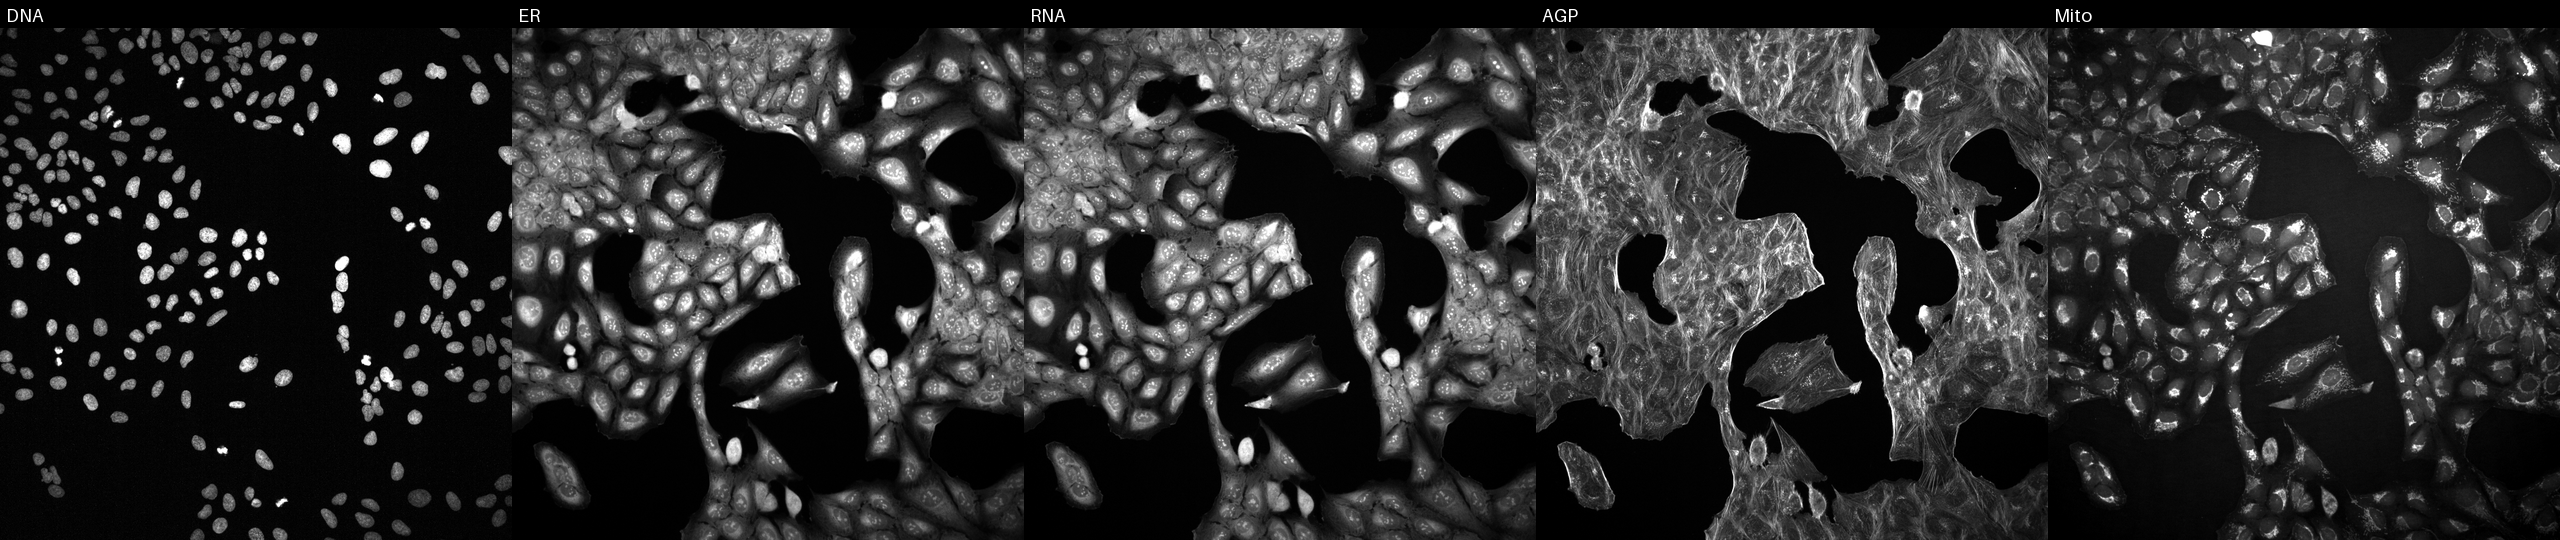
Five-channel Cell Painting image of U2OS cells with an unidentified perturbation (not annotated in JUMP metadata). The five panels, left to right, show DNA (nuclei); ER (endoplasmic reticulum); RNA (nucleoli and cytoplasmic RNA); AGP (actin cytoskeleton, Golgi, and plasma membrane); Mito (mitochondria). Source 2, plate 1053601763, well F13.